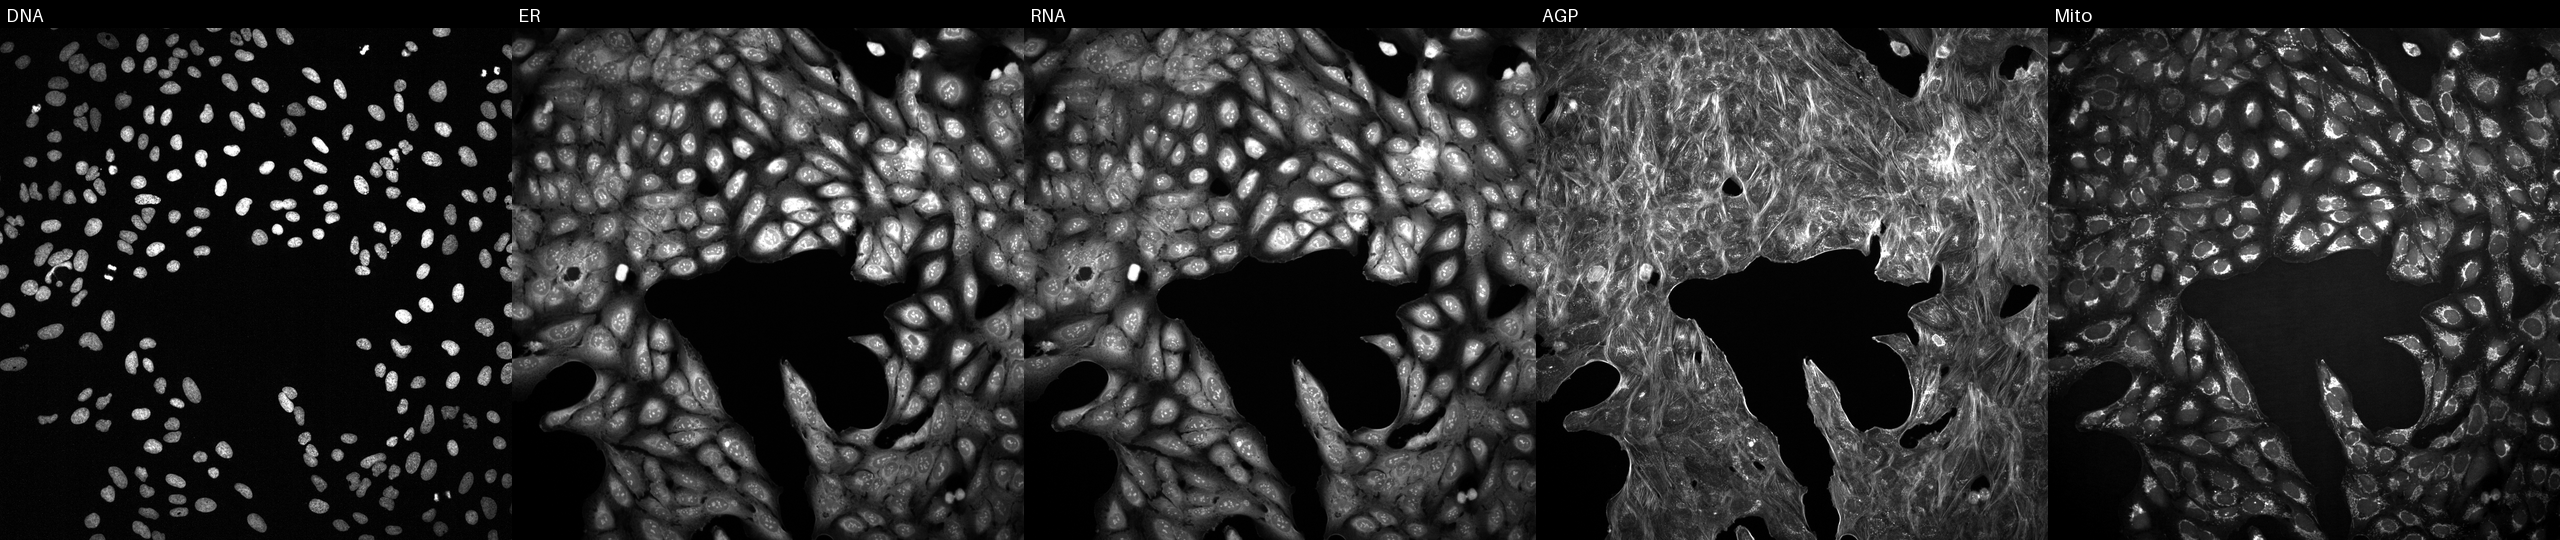
Channels (left→right): DNA, ER, RNA, AGP, and Mito. U2OS osteosarcoma cells with an unidentified perturbation (not annotated in JUMP metadata). Cell Painting assay, JUMP-CP dataset. Source 2, plate 1053601763, well F08.